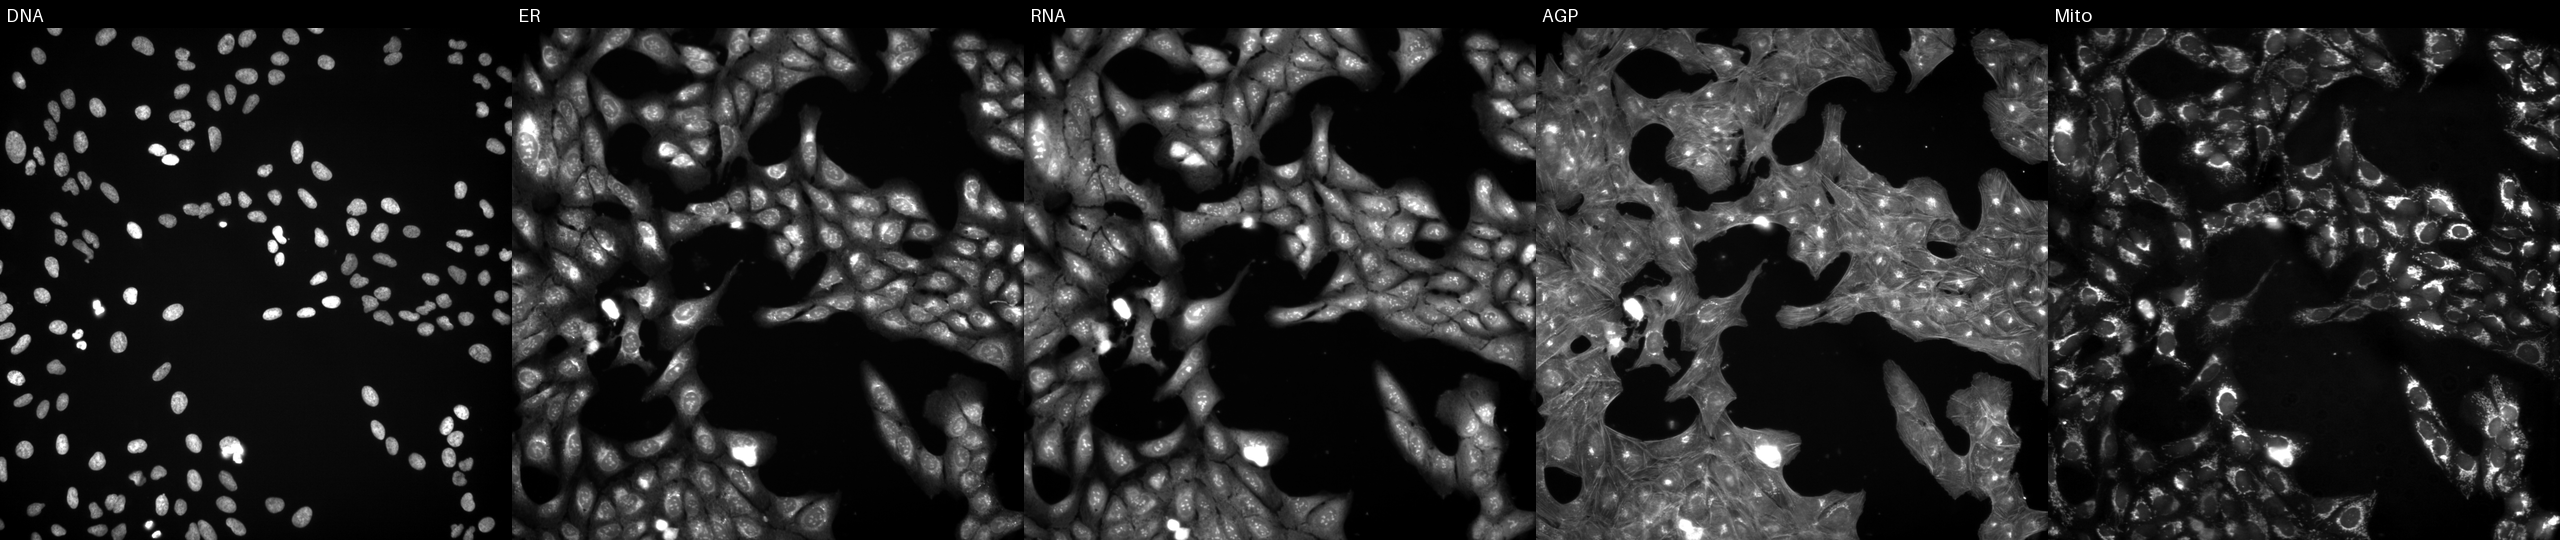
This image strip shows the five Cell Painting channels for a single field of U2OS cells perturbed with a small-molecule compound (InChIKey QTBWCSQGBMPECM-UHFFFAOYSA-N) (JUMP id JCP2022_075694). From left to right: Hoechst 33342, concanavalin A, SYTO 14, phalloidin and WGA, MitoTracker. Source 3, plate JCPQC053, well K10.